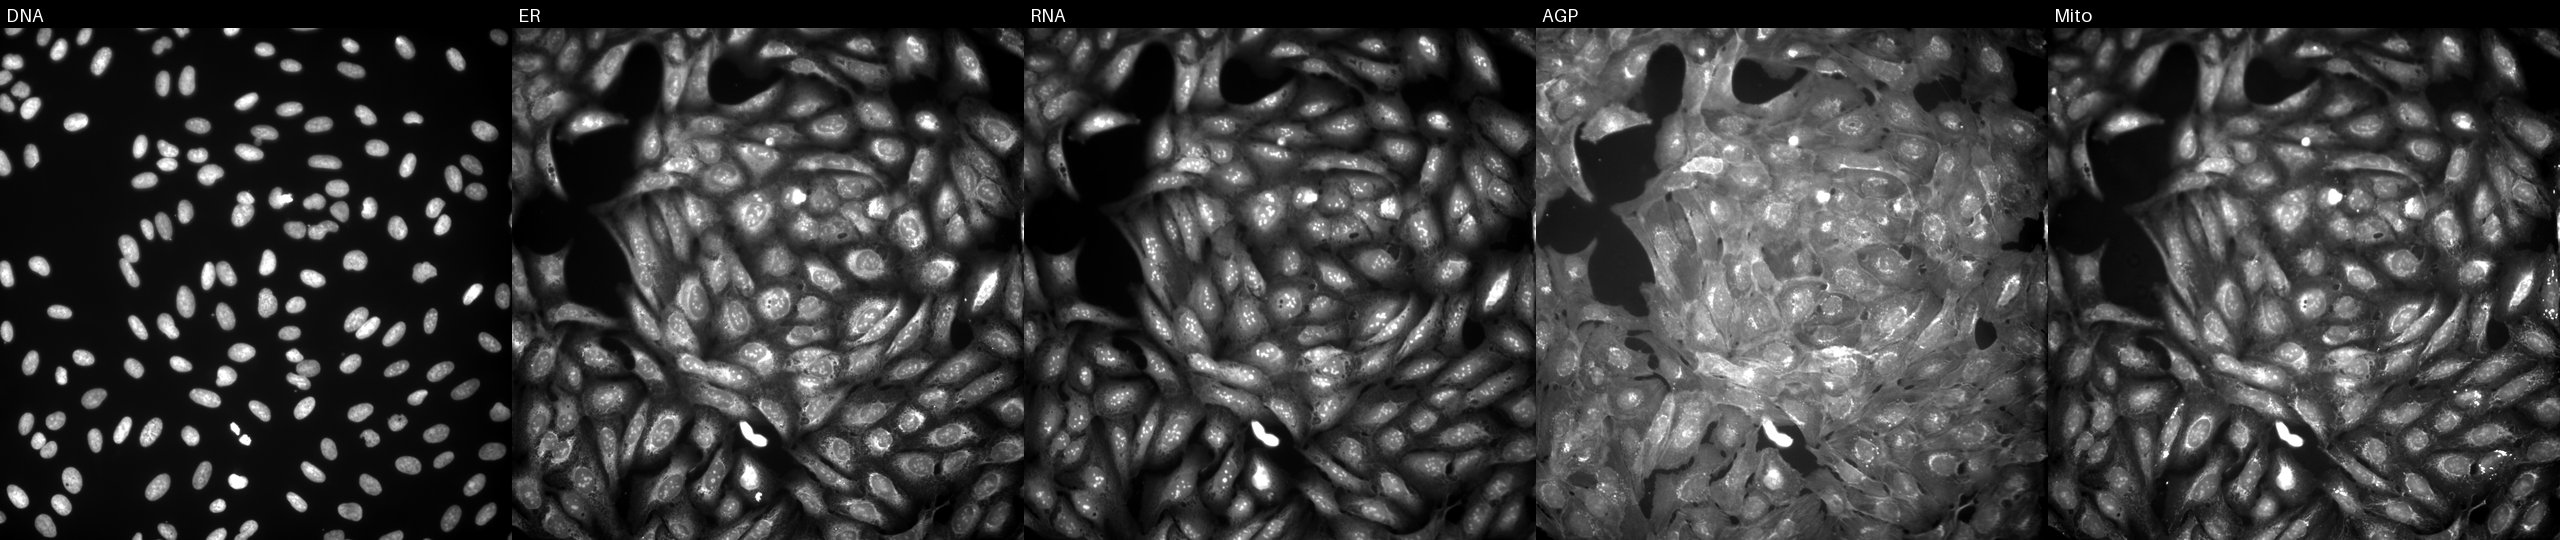
High-content fluorescence microscopy (Cell Painting). Cell line: U2OS. Perturbation: treated with a small-molecule compound (InChIKey VVRFQSOMYLFRRY-UHFFFAOYSA-N) (JUMP id JCP2022_096618). Channels (left→right): DNA, ER, RNA, AGP, and Mito. Source 9, plate GR00003382, well V39.